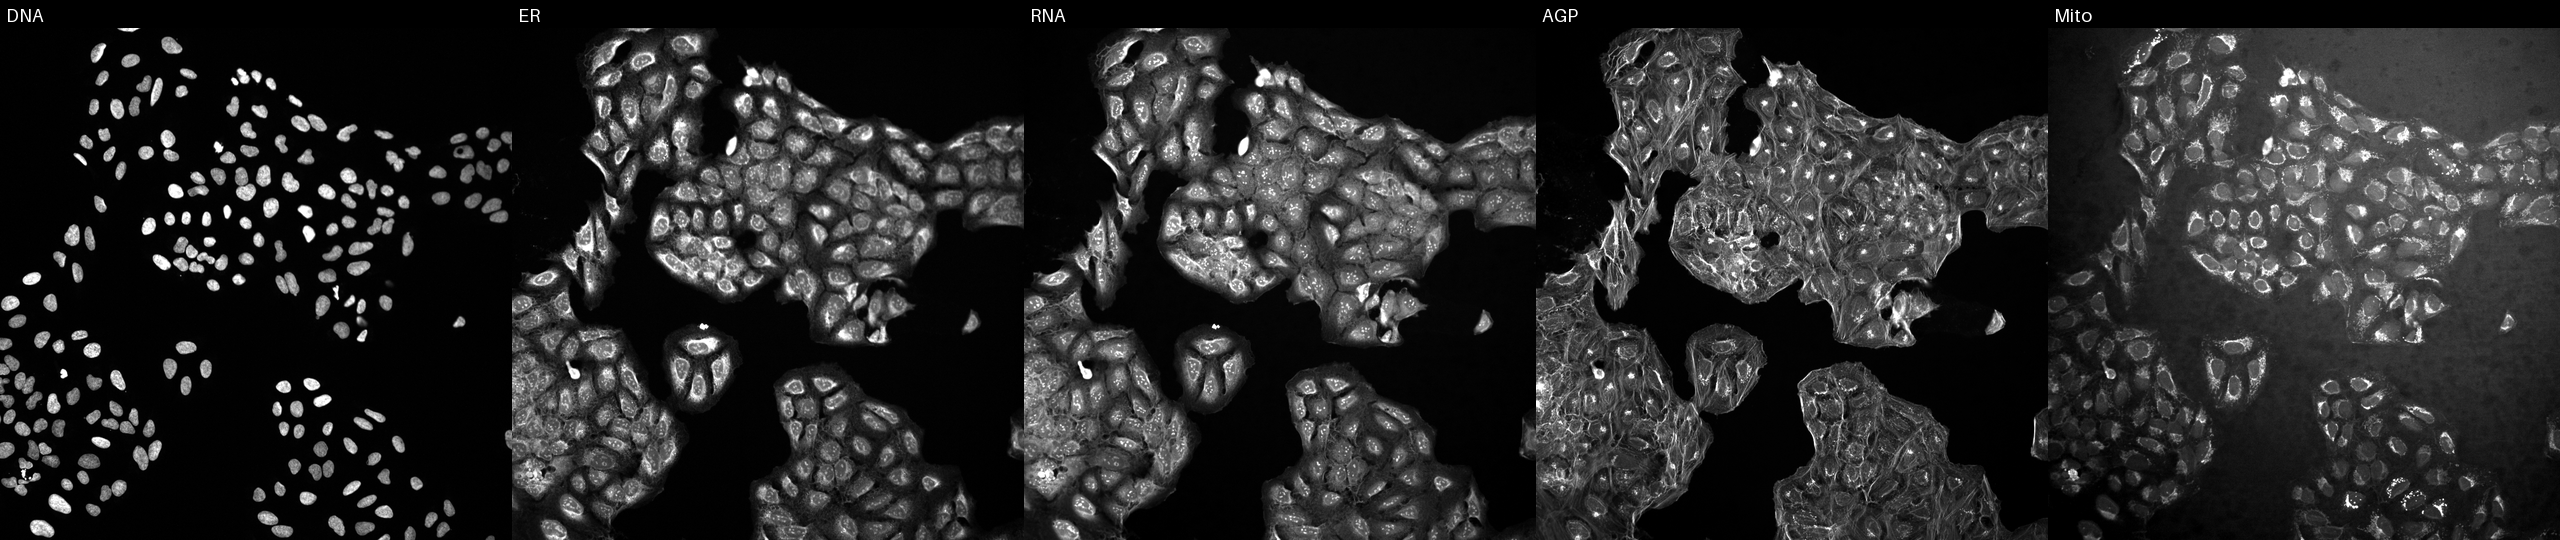
This image strip shows the five Cell Painting channels for a single field of U2OS cells treated with a small-molecule compound (InChIKey QWWQOCLHDPHFJX-UHFFFAOYSA-N). The five panels, left to right, show DNA (nuclei); ER (endoplasmic reticulum); RNA (nucleoli and cytoplasmic RNA); AGP (actin cytoskeleton, Golgi, and plasma membrane); Mito (mitochondria).